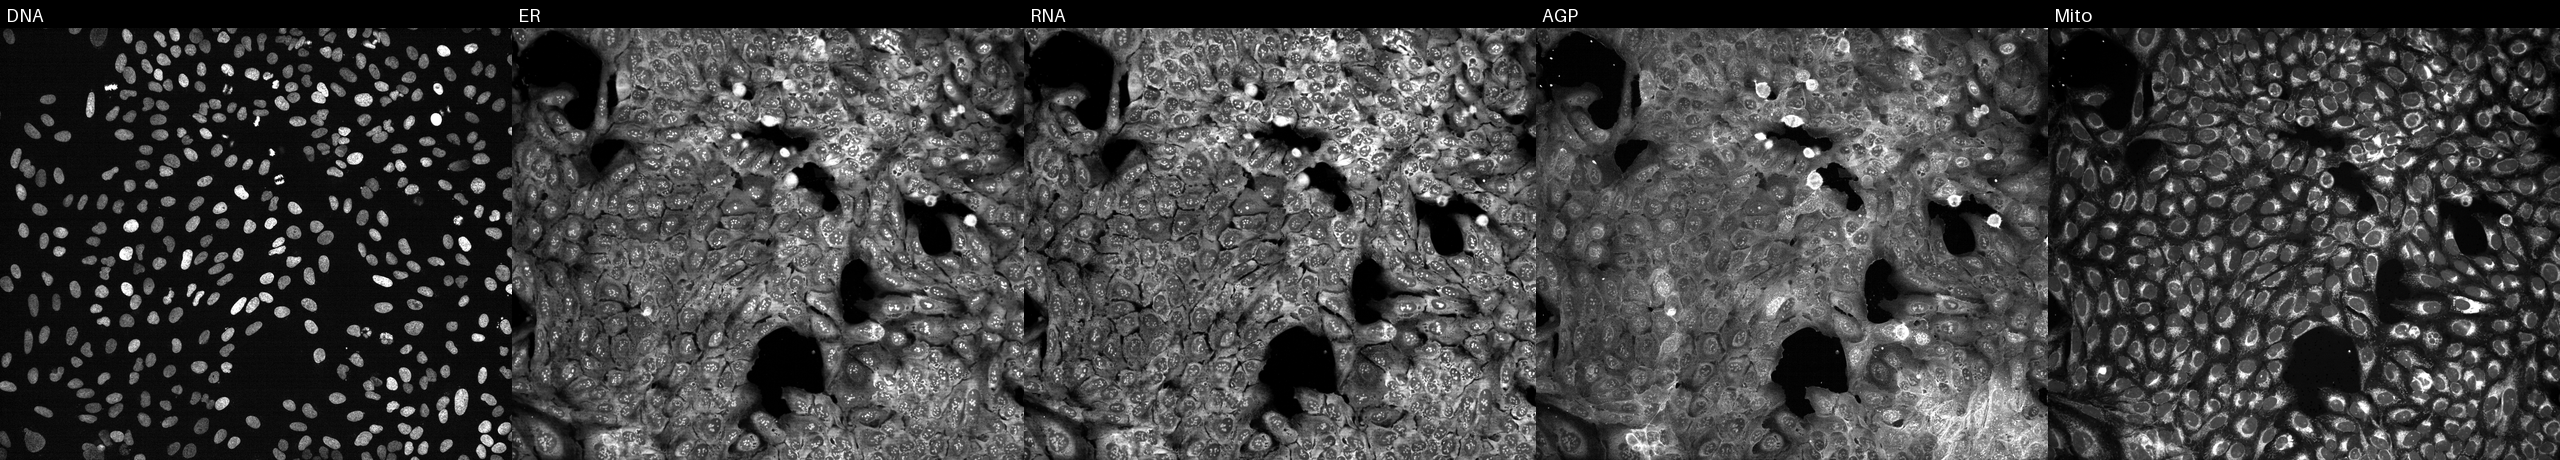
This image strip shows the five Cell Painting channels for a single field of U2OS cells following CRISPR knockout of SOD1 (JUMP id JCP2022_806681). The five panels, left to right, show DNA, ER, RNA, AGP, and Mito.